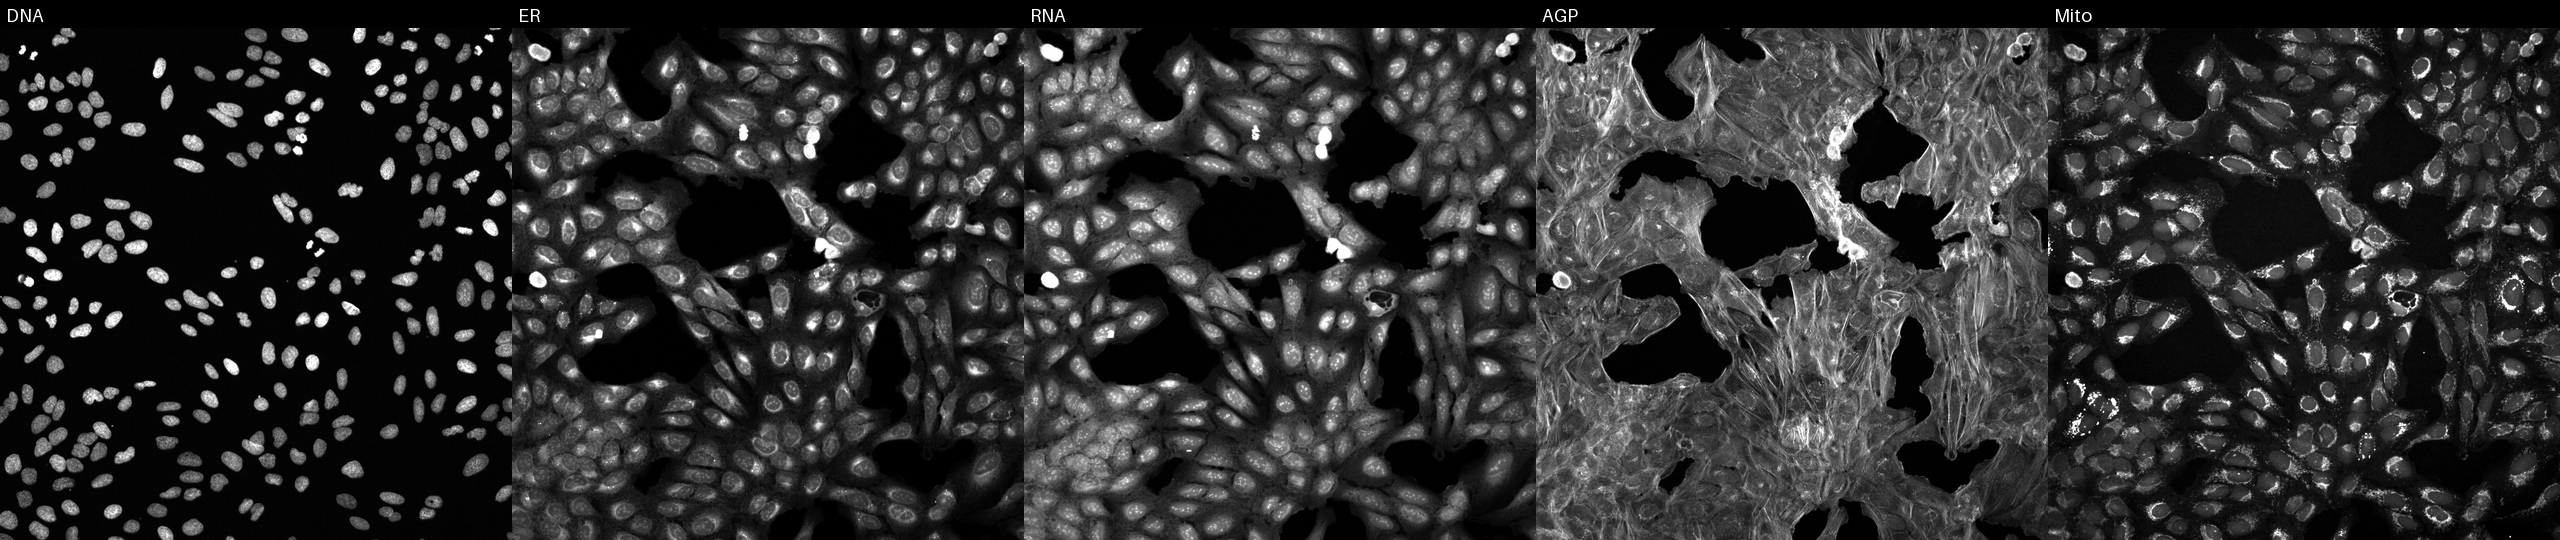
Channels (left→right): DNA, ER, RNA, AGP, and Mito. U2OS osteosarcoma cells exposed to a small-molecule compound (InChIKey KFAKESMKRPNZTM-UHFFFAOYSA-N) [SMILES: COc1ccc(OC)c2c(=S)c3ccccc3[nH]c12] (JUMP id JCP2022_044197). Cell Painting assay, JUMP-CP dataset. Source 6, plate 110000293081, well C23.